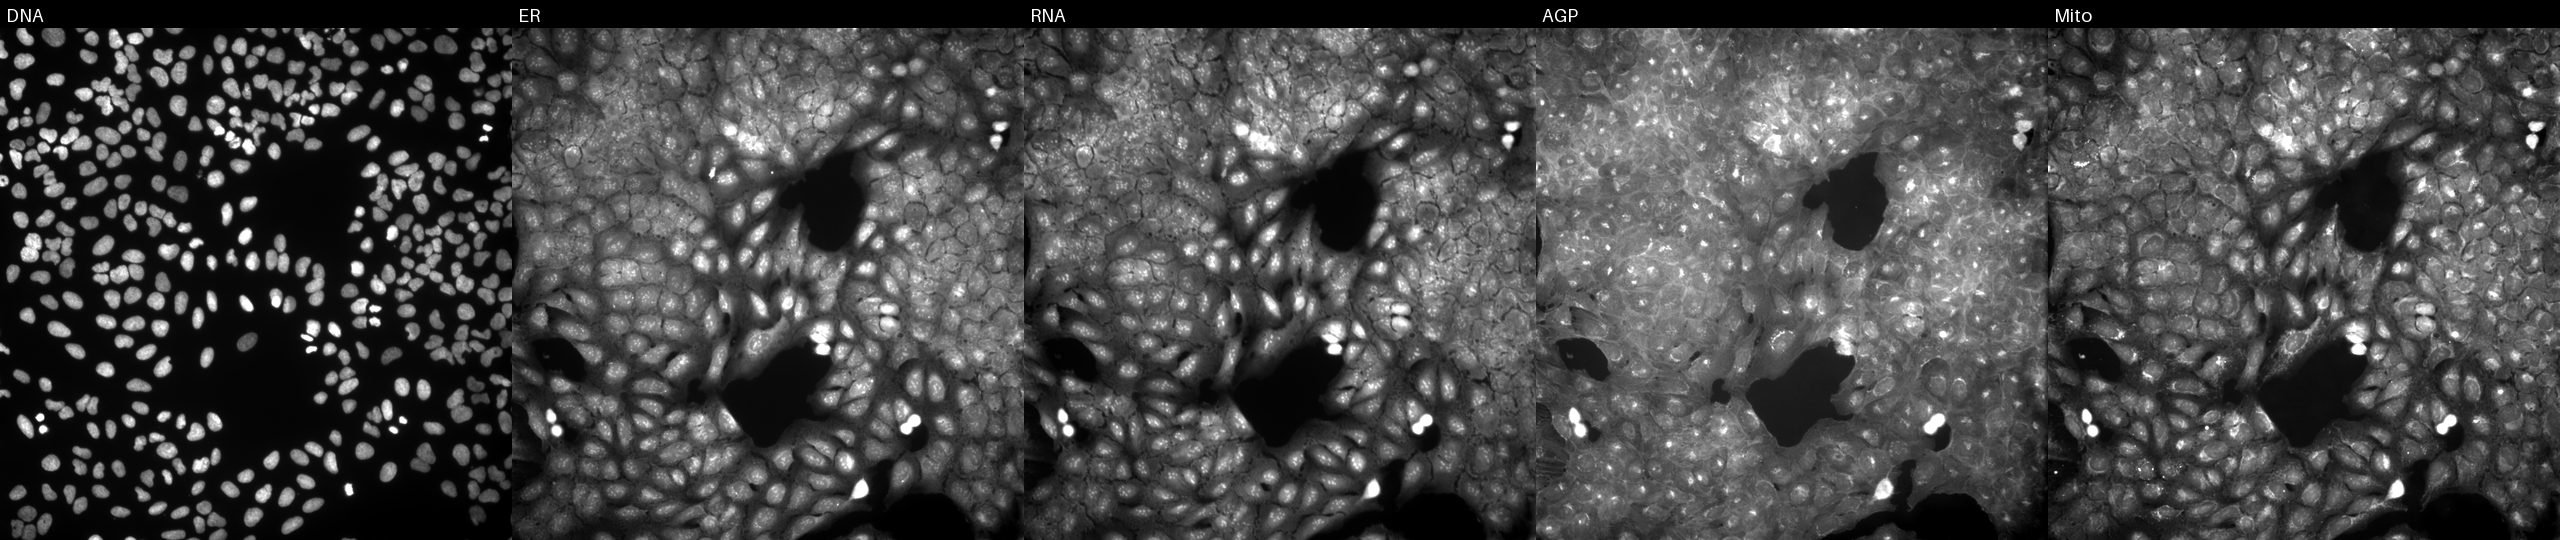
JUMP Cell Painting — COMPOUND plate. U2OS cells perturbed with a small-molecule compound (InChIKey JPEKHOGAZFRRBE-UHFFFAOYSA-N) (JUMP id JCP2022_041235). The five panels, left to right, show Hoechst 33342, concanavalin A, SYTO 14, phalloidin and WGA, MitoTracker. Source 9, plate GR00003381, well I28.